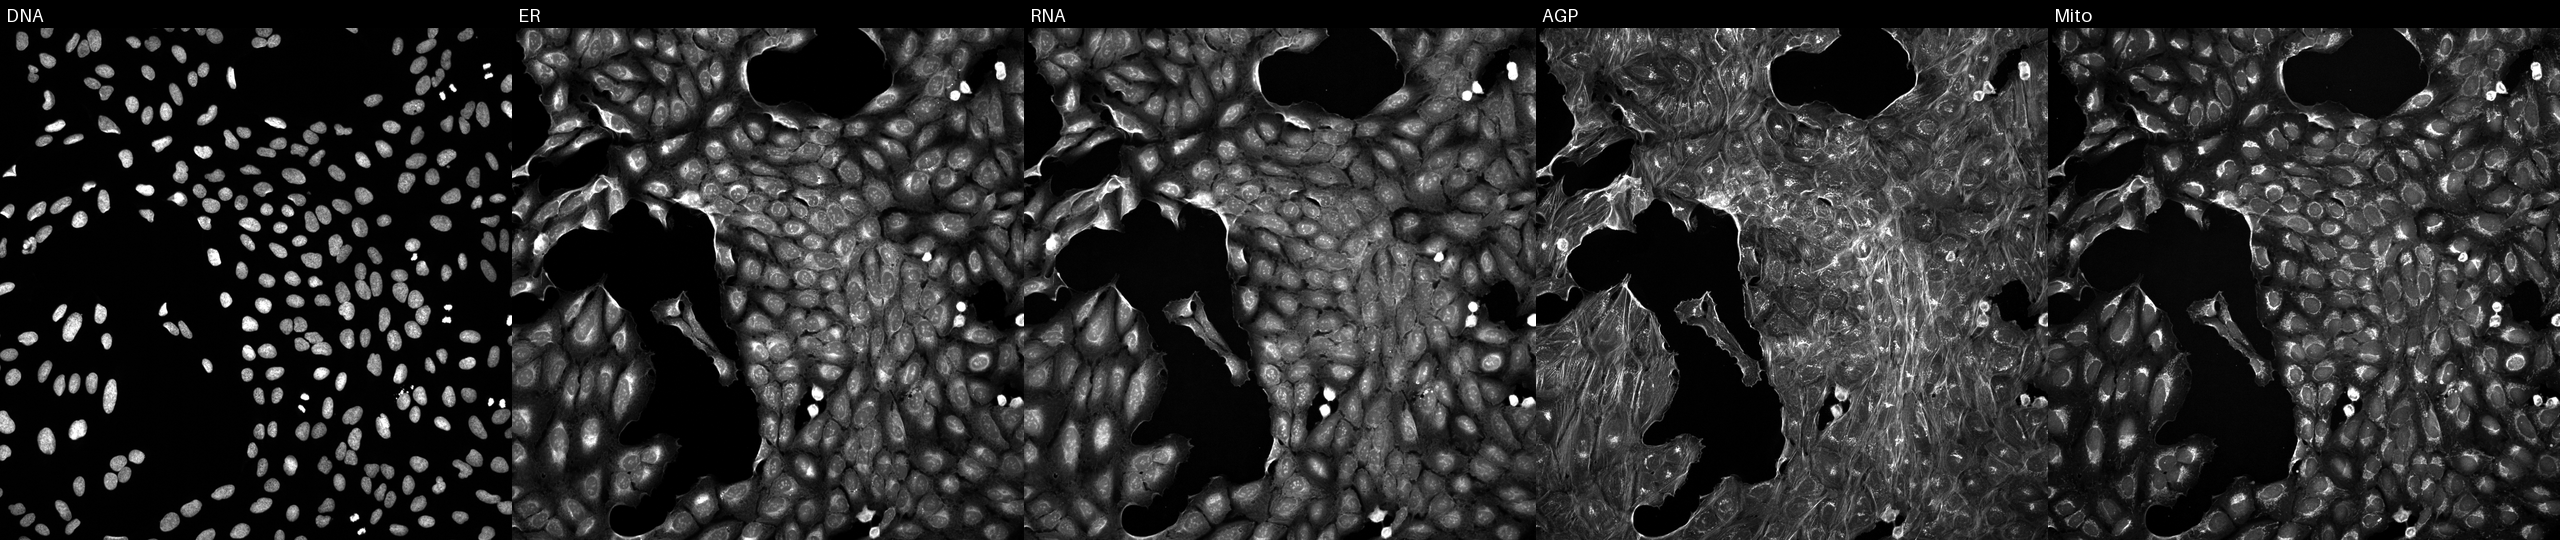
High-content fluorescence microscopy (Cell Painting). Cell line: U2OS. Perturbation: perturbed with a small-molecule compound. Channels (left→right): DNA (nuclei); ER (endoplasmic reticulum); RNA (nucleoli and cytoplasmic RNA); AGP (actin cytoskeleton, Golgi, and plasma membrane); Mito (mitochondria). Source 5, plate ACPJUM051, well H10.